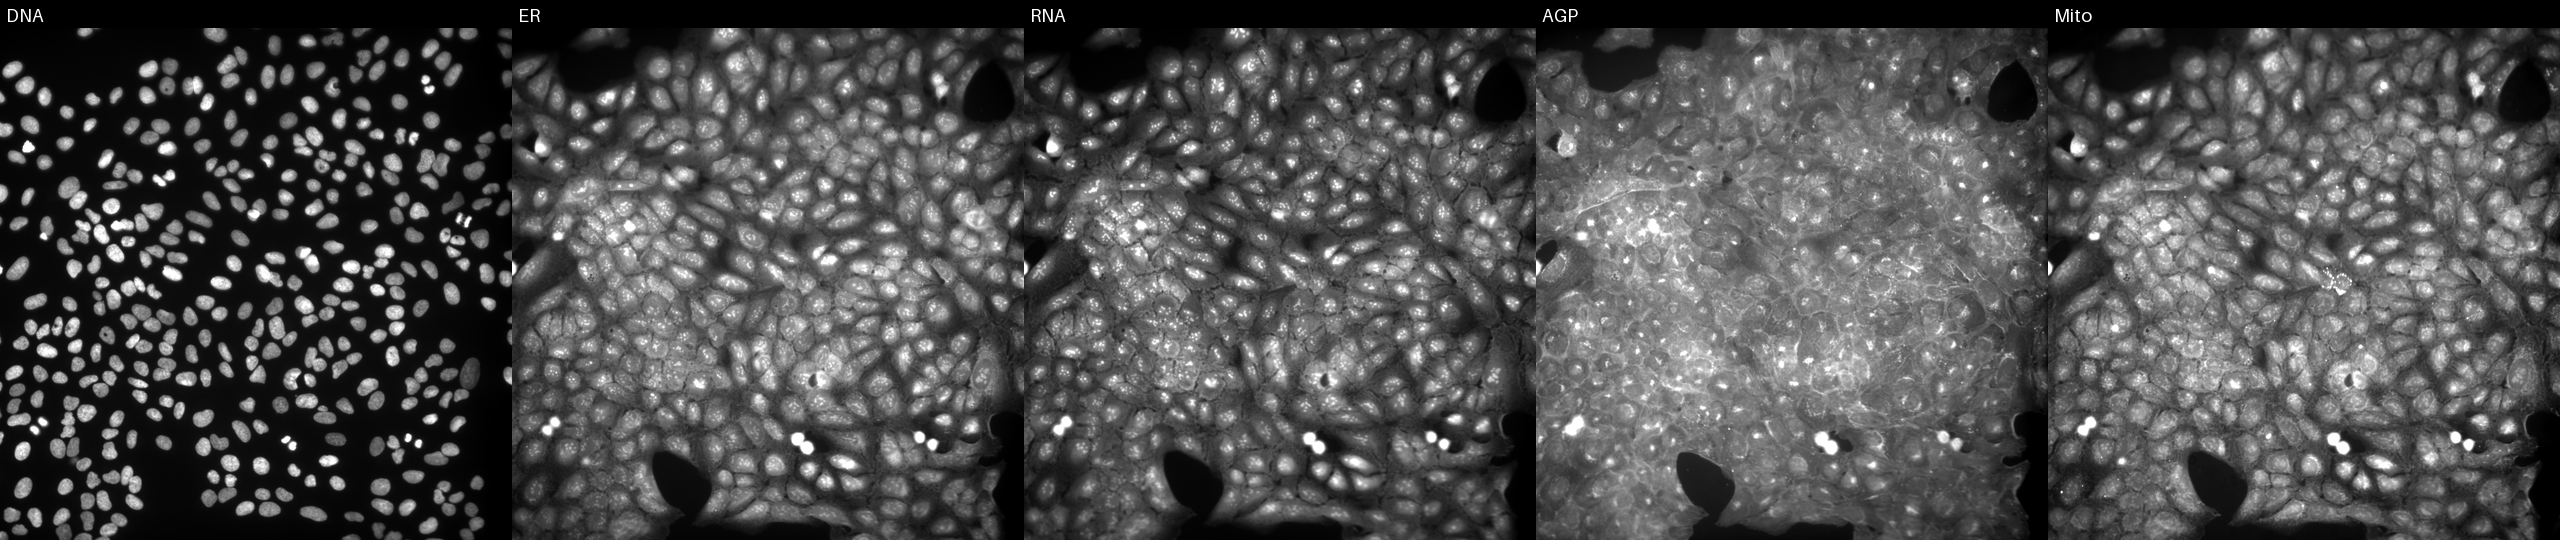
U2OS cells, Cell Painting assay, perturbed with a small-molecule compound (InChIKey AGPZECXSFFAVJN-UHFFFAOYSA-N). Panels show, left to right, DNA, ER, RNA, AGP, and Mito. Each panel is percentile-stretched 16-bit fluorescence.